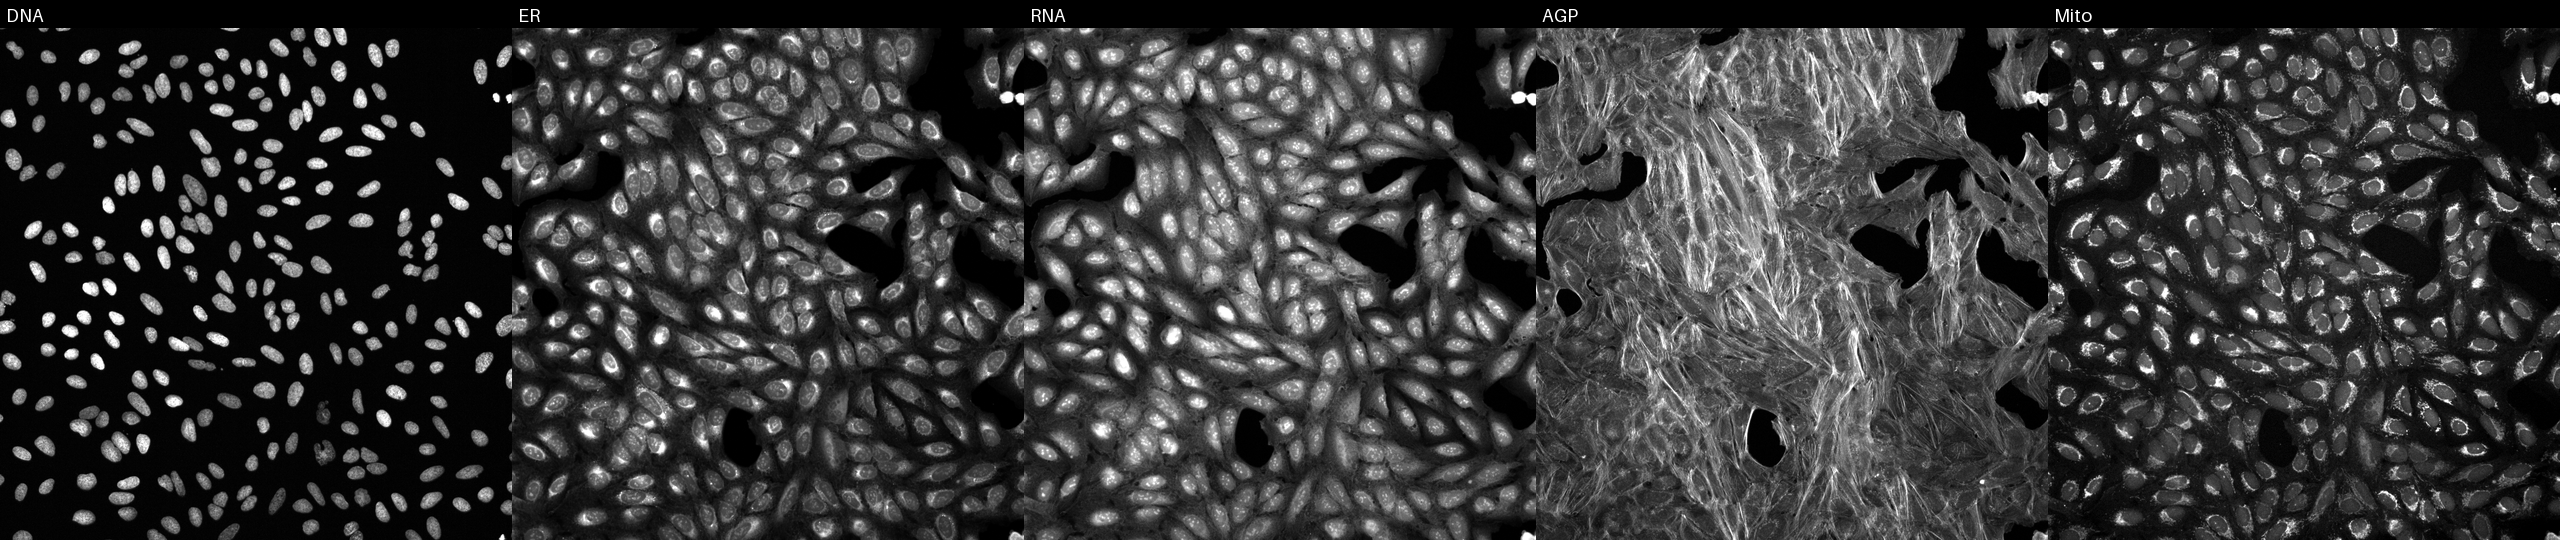
JUMP Cell Painting — TARGET2 plate. U2OS cells perturbed with a small-molecule compound (InChIKey XXYGTCZJJLTAGH-UHFFFAOYSA-N). From left to right: DNA (nuclei); ER (endoplasmic reticulum); RNA (nucleoli and cytoplasmic RNA); AGP (actin cytoskeleton, Golgi, and plasma membrane); Mito (mitochondria).